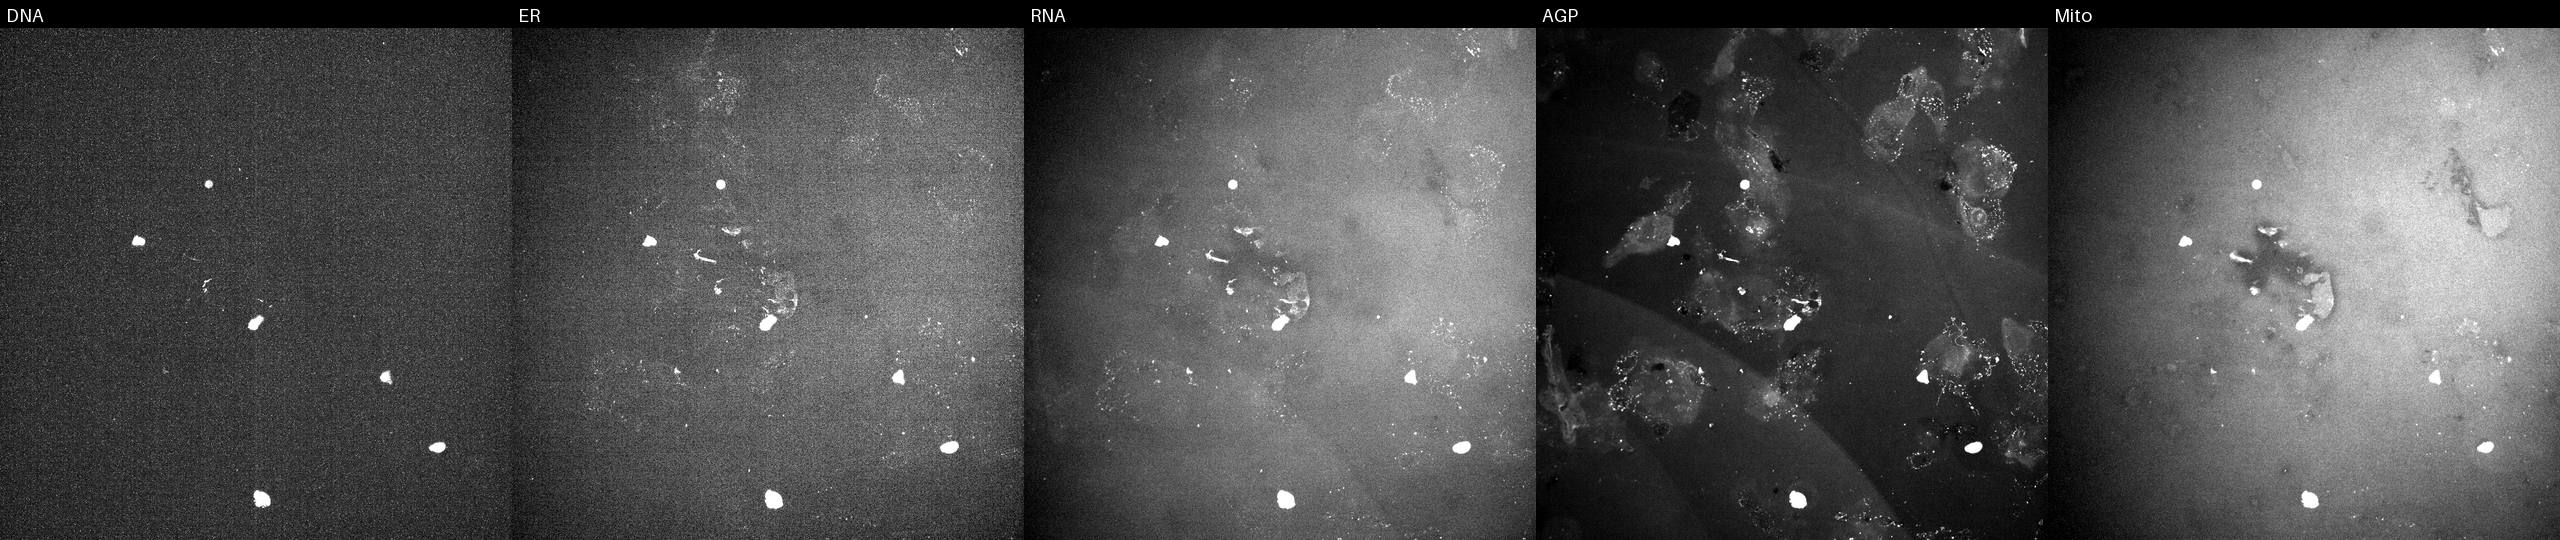
U2OS cells, Cell Painting assay, perturbed with a small-molecule compound. From left to right: Hoechst 33342, concanavalin A, SYTO 14, phalloidin and WGA, MitoTracker. Each panel is percentile-stretched 16-bit fluorescence. Source 10, plate Dest210531-152149, well O20.